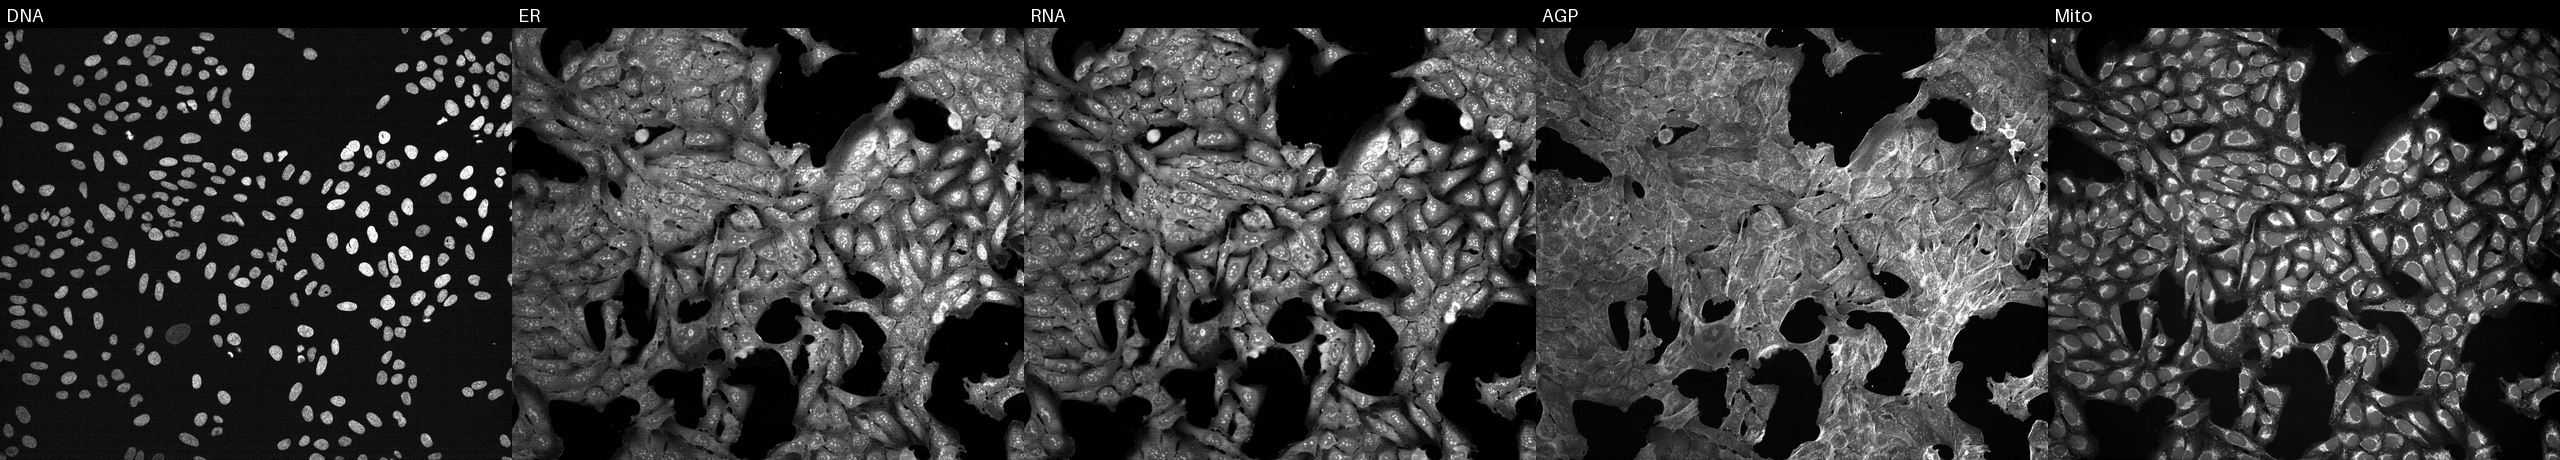
High-content fluorescence microscopy (Cell Painting). Cell line: U2OS. Perturbation: perturbed with a small-molecule compound. Channels (left→right): Hoechst 33342, concanavalin A, SYTO 14, phalloidin and WGA, MitoTracker. Source 7, plate CP3-SC1-25, well A15.